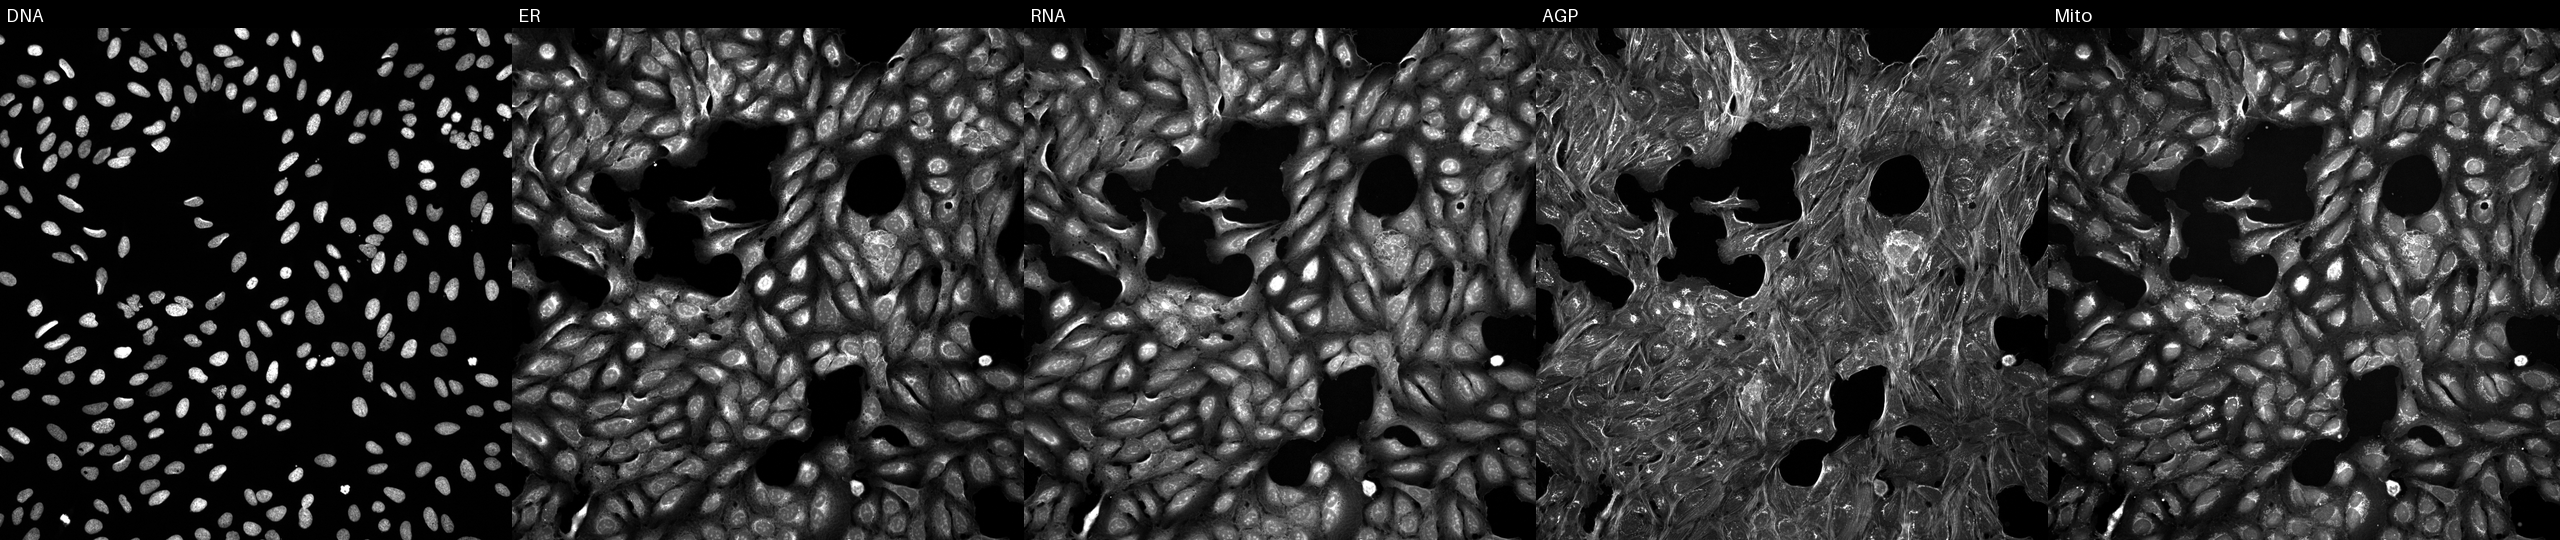
Five-channel Cell Painting image of U2OS cells treated with a small-molecule compound (InChIKey XFILPEOLDIKJHX-UHFFFAOYSA-N) [SMILES: CNC(=O)C(Cc1ccccc1)NC(=O)C(CC(C)C)C(CSc1cccs1)C(O)=NO]. The five panels, left to right, show Hoechst 33342, concanavalin A, SYTO 14, phalloidin and WGA, MitoTracker.